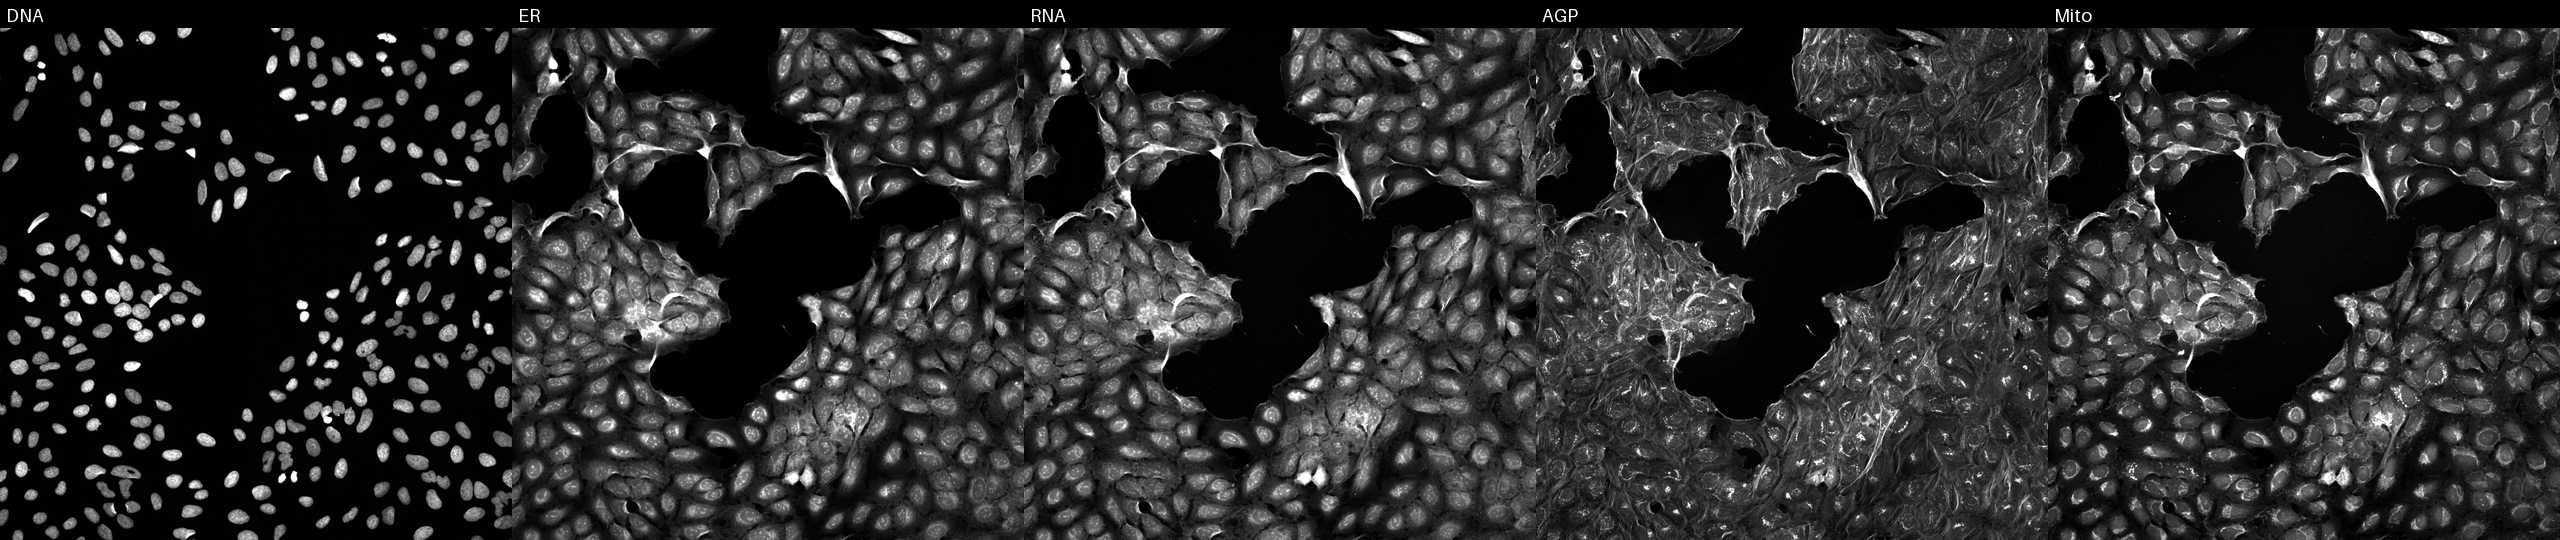
High-content fluorescence microscopy (Cell Painting). Cell line: U2OS. Perturbation: perturbed with a small-molecule compound (JUMP id JCP2022_031308). Channels (left→right): DNA (nuclei); ER (endoplasmic reticulum); RNA (nucleoli and cytoplasmic RNA); AGP (actin cytoskeleton, Golgi, and plasma membrane); Mito (mitochondria). Source 5, plate APTJUM106, well B14.